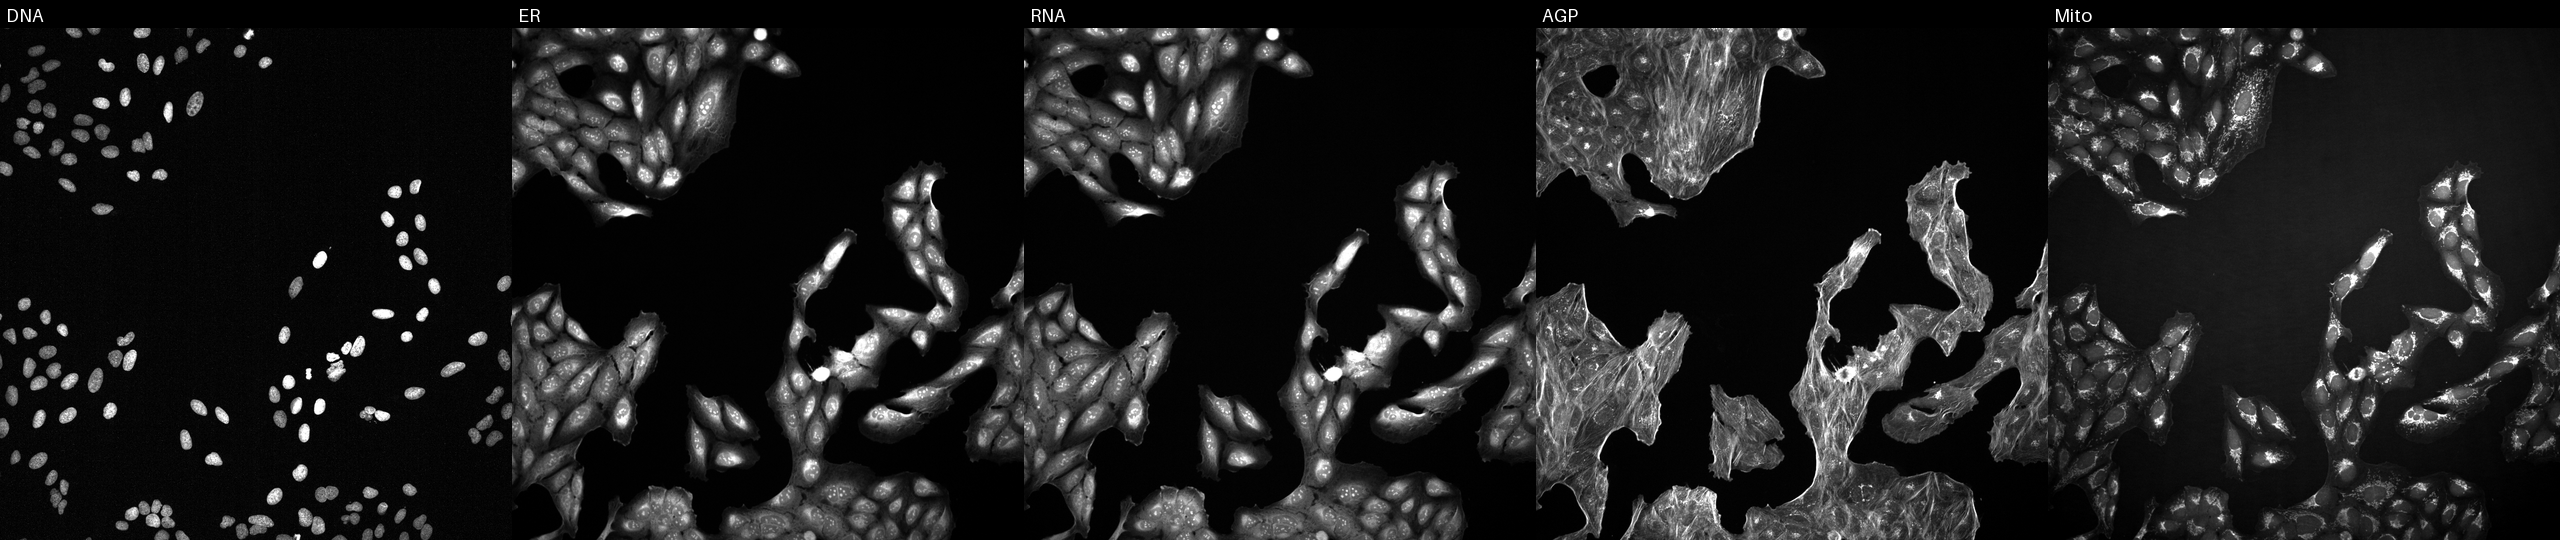
JUMP Cell Painting — TARGET2 plate. U2OS cells treated with DMSO vehicle only (negative control). Channels (left→right): DNA (nuclei); ER (endoplasmic reticulum); RNA (nucleoli and cytoplasmic RNA); AGP (actin cytoskeleton, Golgi, and plasma membrane); Mito (mitochondria).